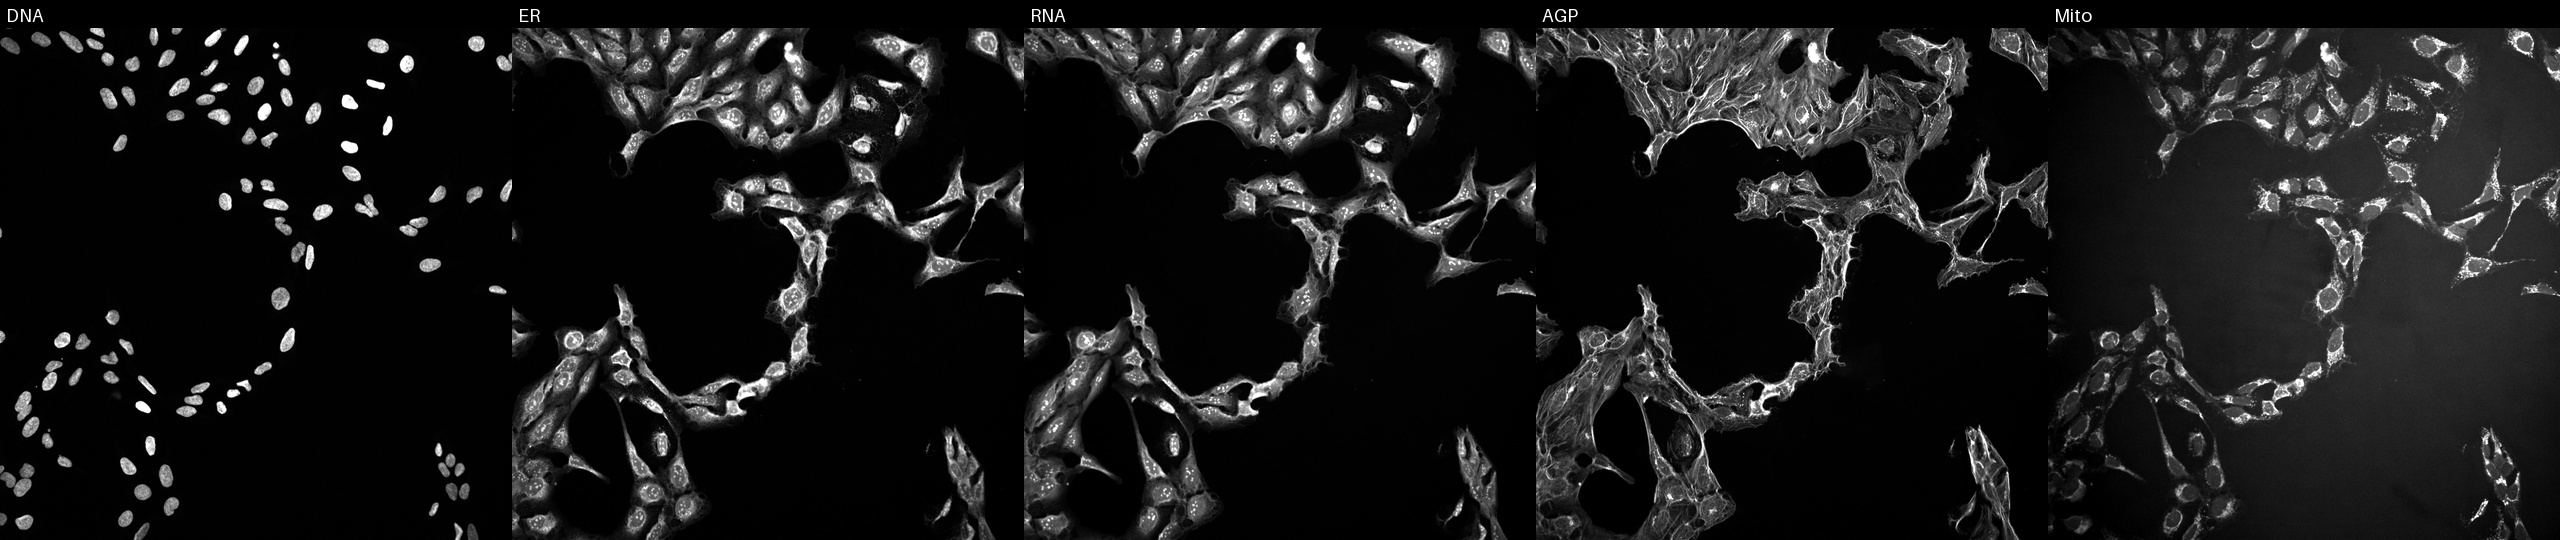
The five panels, left to right, show Hoechst 33342, concanavalin A, SYTO 14, phalloidin and WGA, MitoTracker. U2OS osteosarcoma cells exposed to a small-molecule compound (InChIKey NUIKTBLZSPQGCP-UHFFFAOYSA-N) [SMILES: CCOc1ccc(-c2nc(-c3cccc4c3CCC4NCCO)no2)cc1OCC]. Cell Painting assay, JUMP-CP dataset. Source 10, plate Dest210727-153003, well A21.